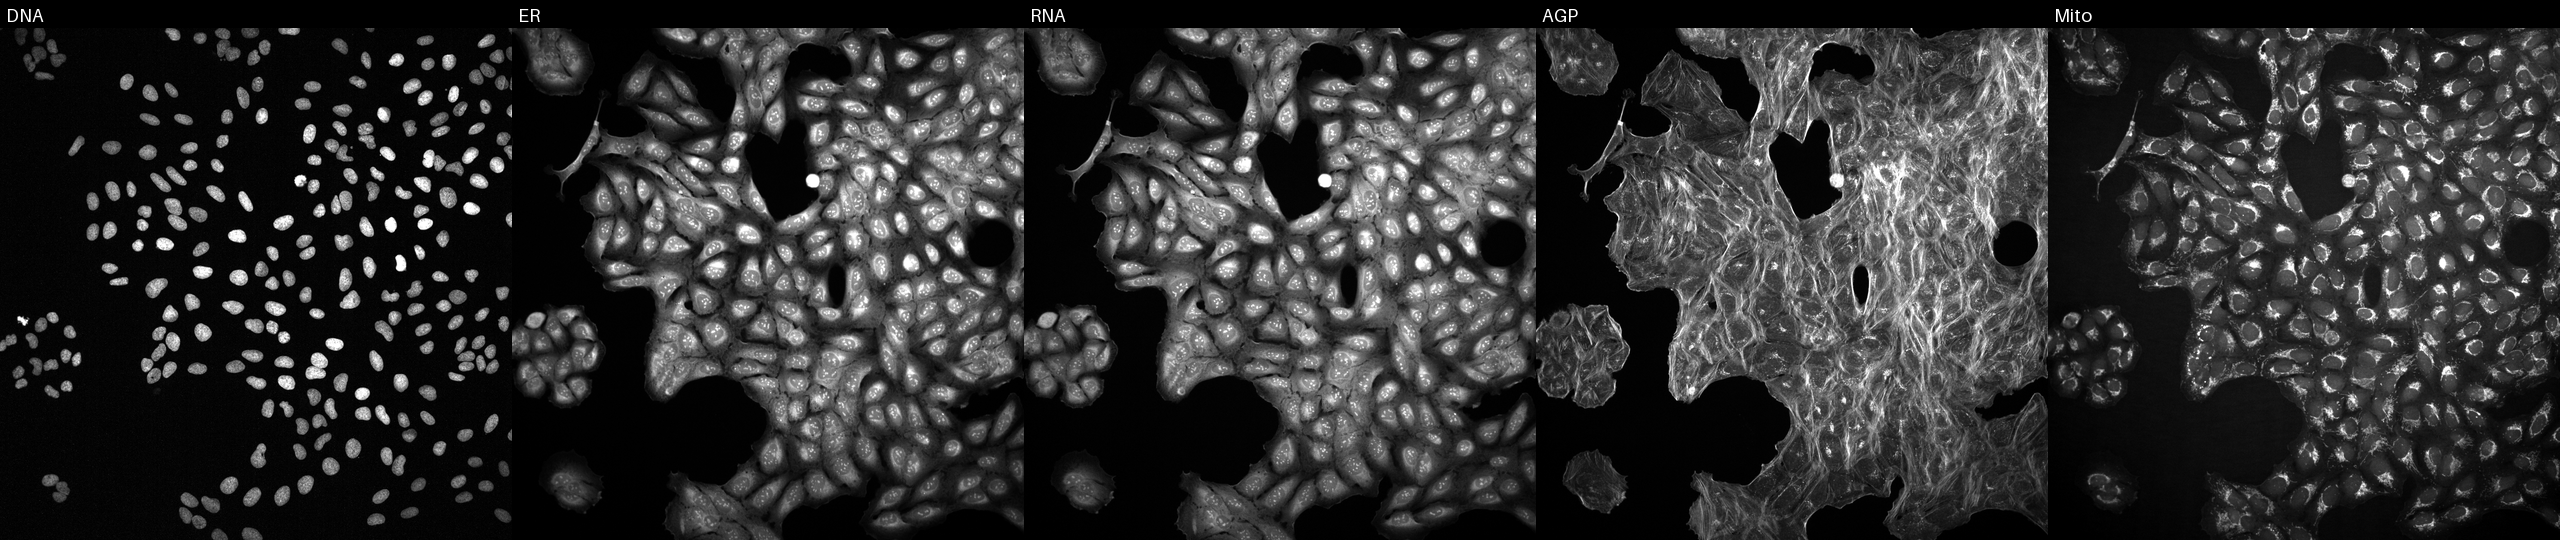
Panels show, left to right, DNA, ER, RNA, AGP, and Mito. U2OS osteosarcoma cells treated with DMSO vehicle only (negative control). Cell Painting assay, JUMP-CP dataset.